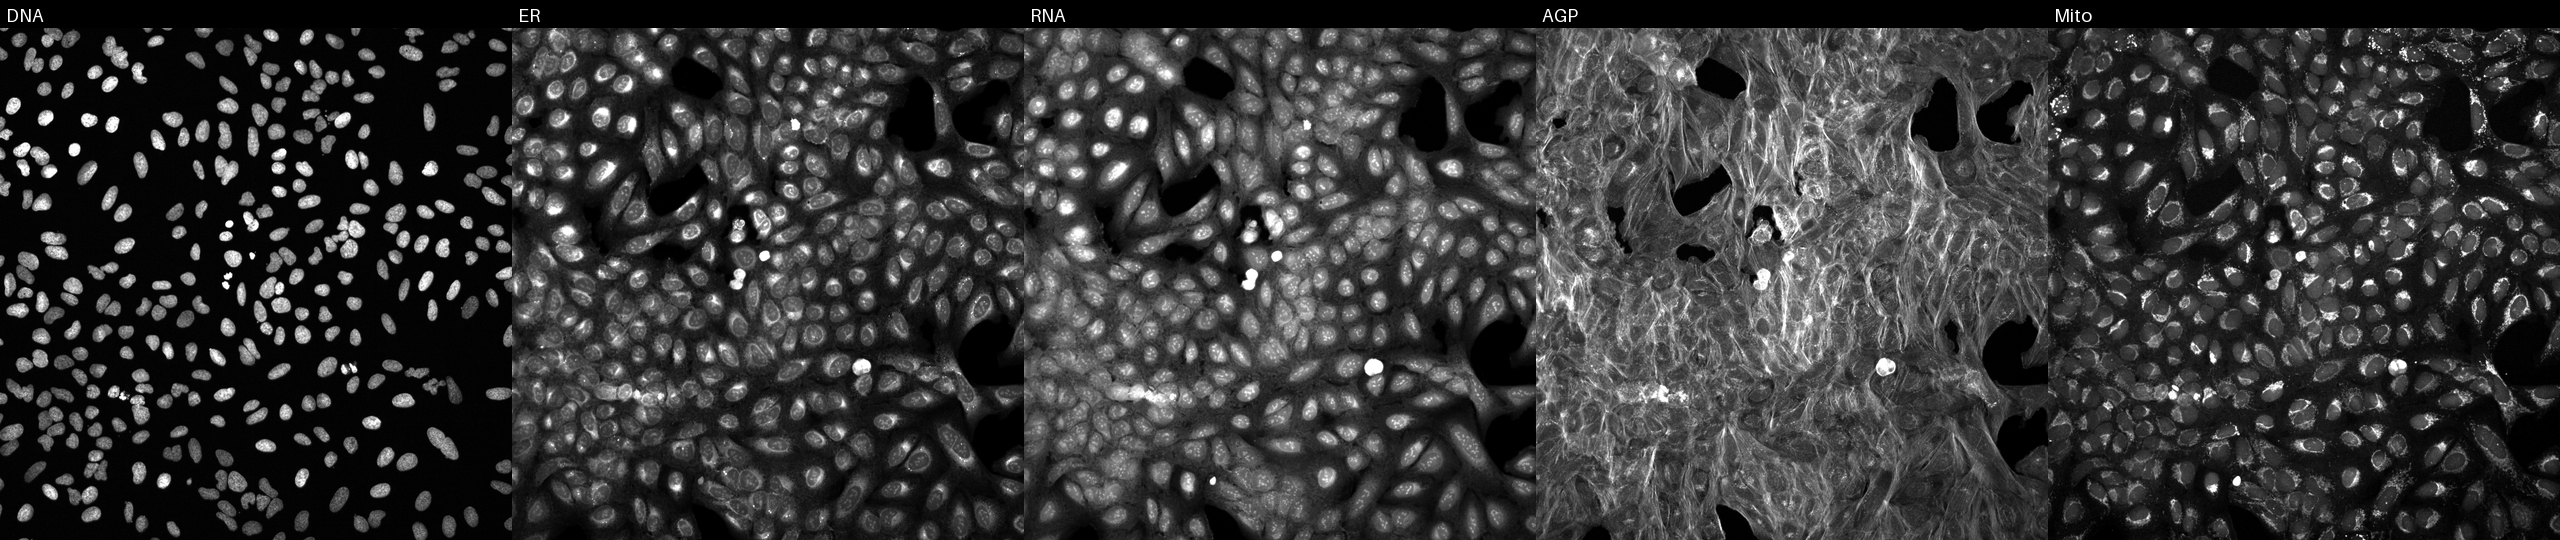
This image strip shows the five Cell Painting channels for a single field of U2OS cells exposed to a small-molecule compound [SMILES: Cc1cccc(NC(=O)CC(c2cccs2)n2cccc2)c1C]. From left to right: Hoechst 33342, concanavalin A, SYTO 14, phalloidin and WGA, MitoTracker.